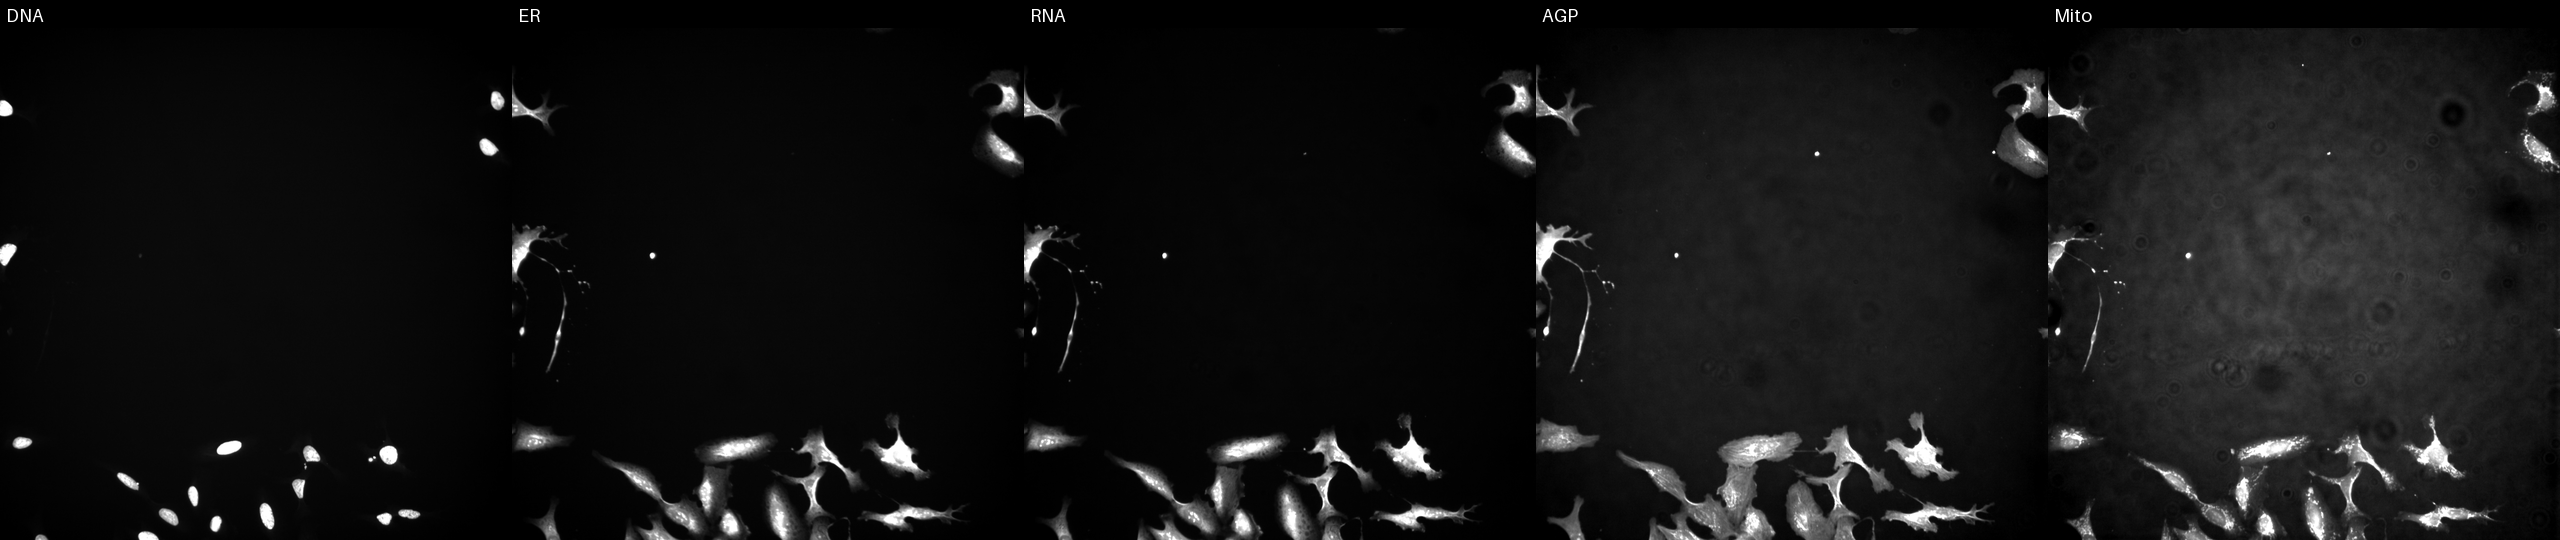
U2OS cells, Cell Painting assay, overexpressing LIMK2 via ORF transduction. Channels (left→right): Hoechst 33342, concanavalin A, SYTO 14, phalloidin and WGA, MitoTracker. Each panel is percentile-stretched 16-bit fluorescence.